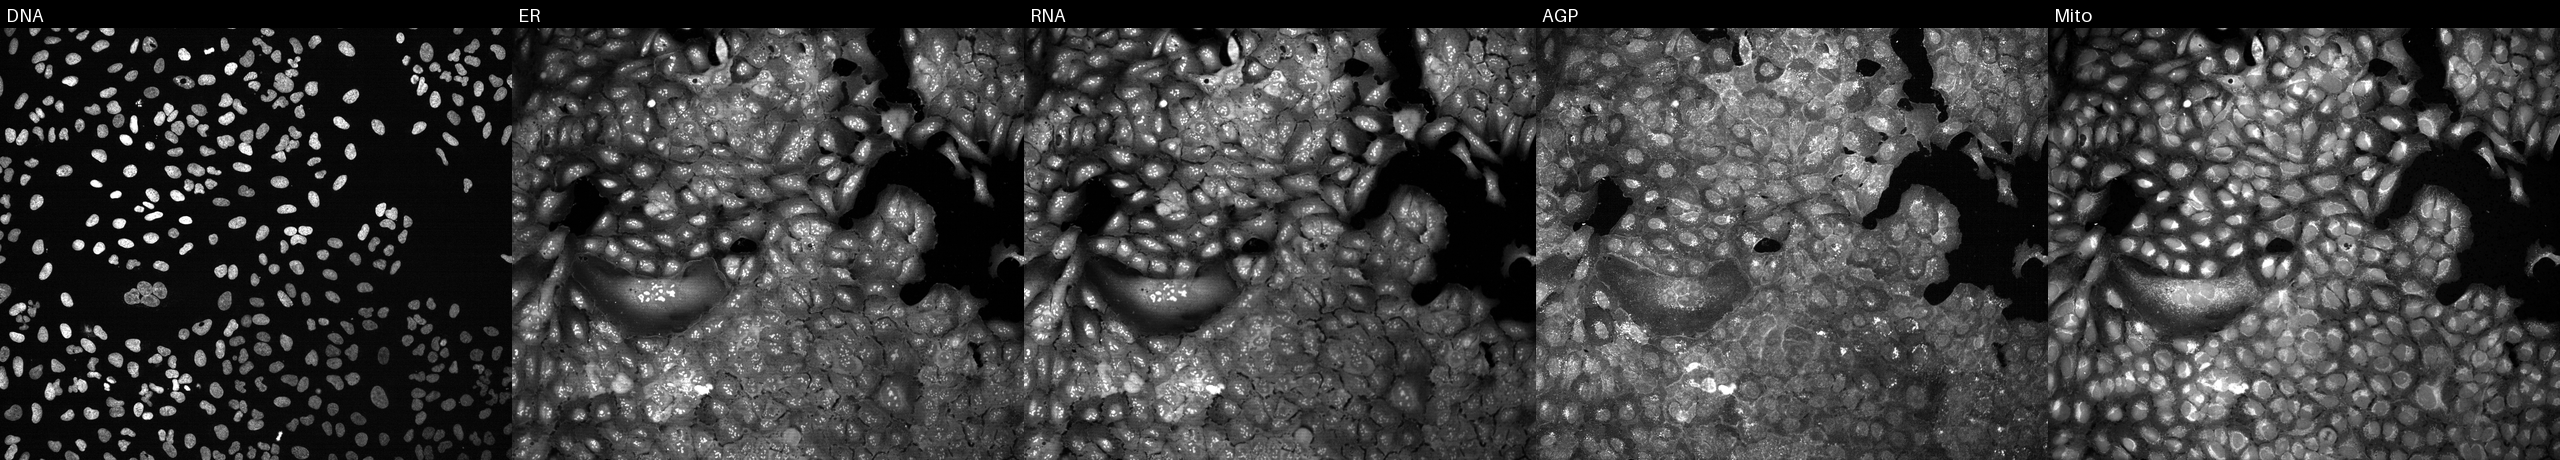
JUMP Cell Painting — CRISPR plate. U2OS cells CRISPR-edited to disrupt NLRP14. From left to right: DNA (nuclei); ER (endoplasmic reticulum); RNA (nucleoli and cytoplasmic RNA); AGP (actin cytoskeleton, Golgi, and plasma membrane); Mito (mitochondria). Source 13, plate CP-CC9-R1-02, well I15.